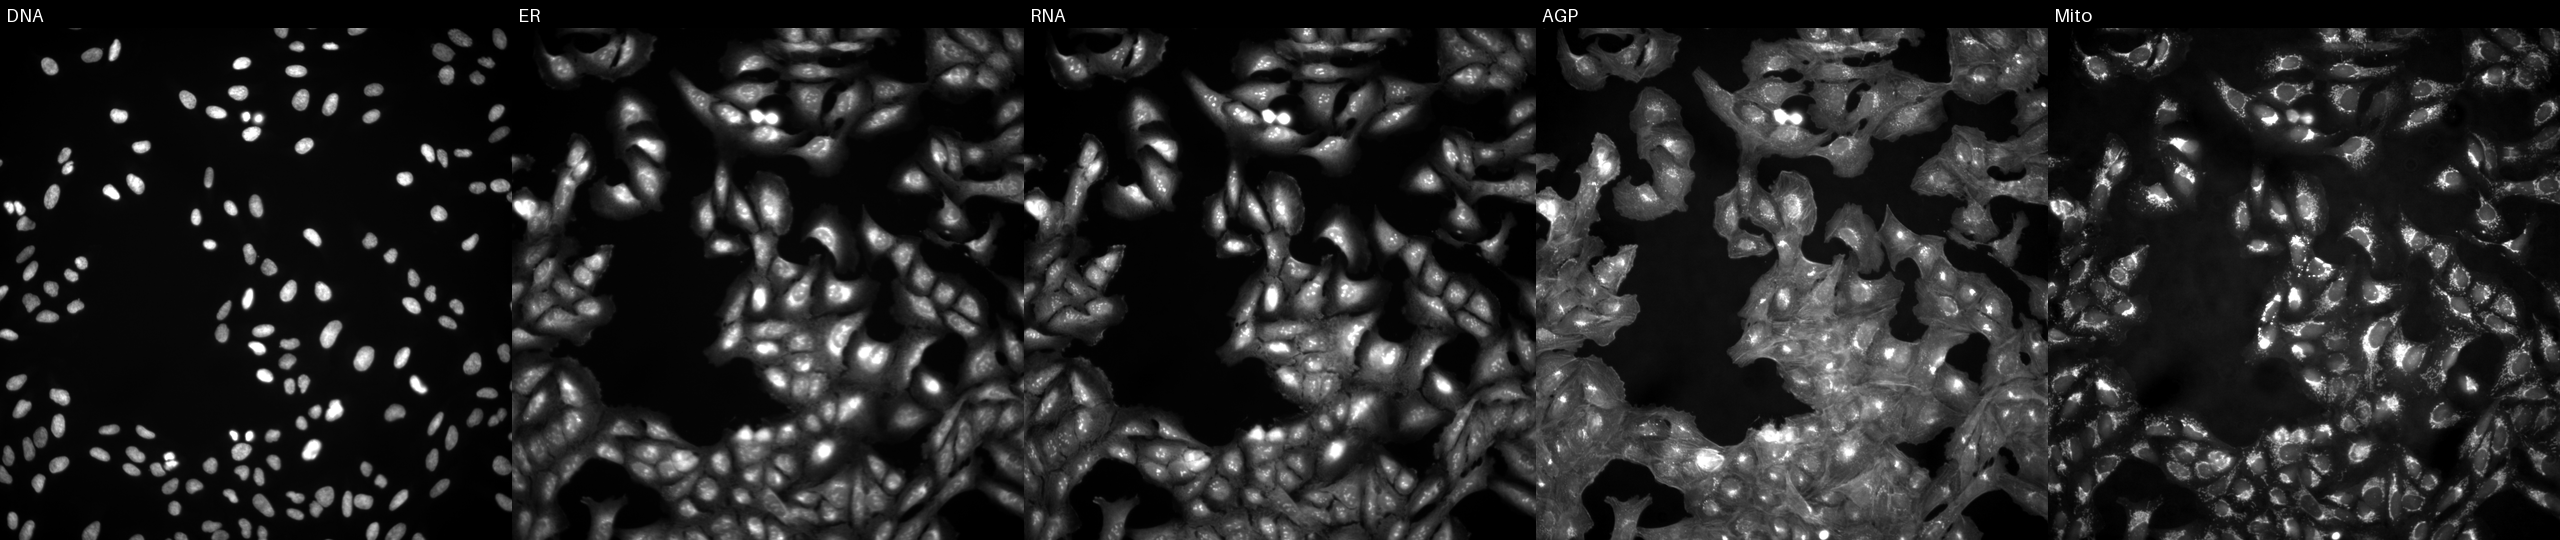
U2OS cells, Cell Painting assay, in an empty control well (no perturbation). From left to right: DNA (nuclei); ER (endoplasmic reticulum); RNA (nucleoli and cytoplasmic RNA); AGP (actin cytoskeleton, Golgi, and plasma membrane); Mito (mitochondria). Each panel is percentile-stretched 16-bit fluorescence. Source 4, plate BR00123946, well P12.